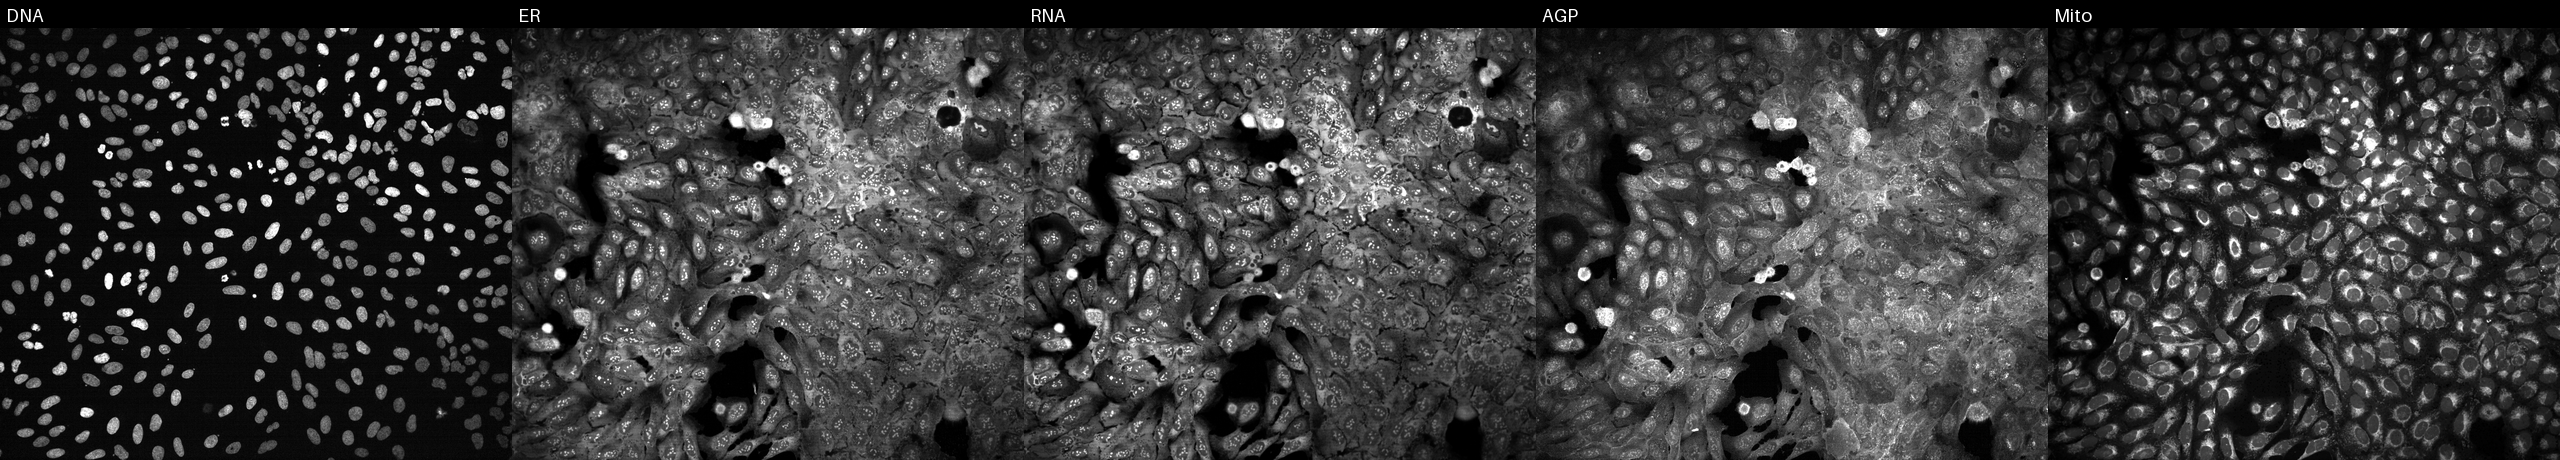
The five panels, left to right, show DNA, ER, RNA, AGP, and Mito. U2OS osteosarcoma cells with CRMP1 knocked out by CRISPR (JUMP id JCP2022_801512). Cell Painting assay, JUMP-CP dataset. Source 13, plate CP-CC9-R4-04, well O21.